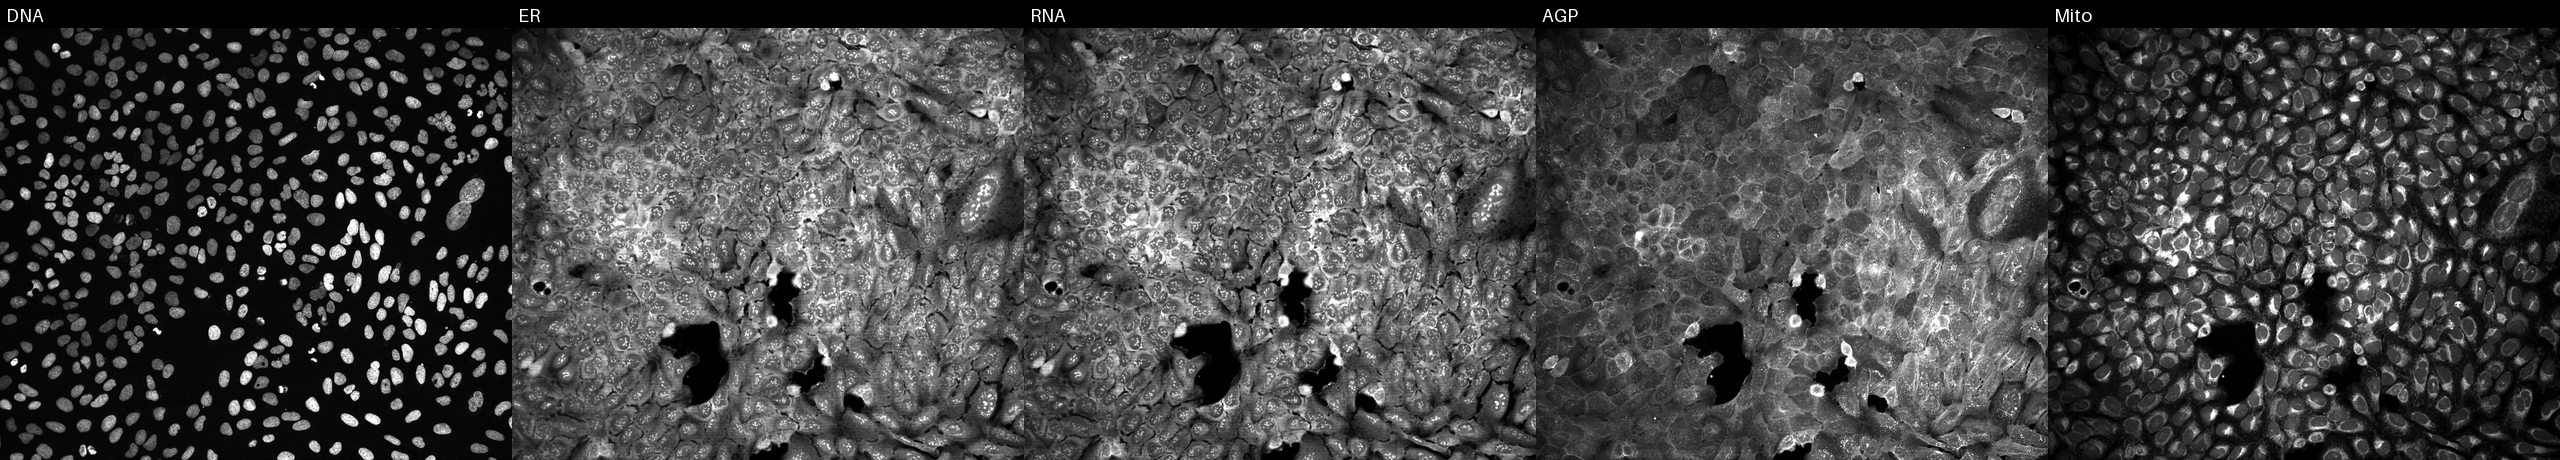
U2OS cells, Cell Painting assay, CRISPR-edited to disrupt MMP23B (JUMP id JCP2022_804220). Channels (left→right): Hoechst 33342, concanavalin A, SYTO 14, phalloidin and WGA, MitoTracker. Each panel is percentile-stretched 16-bit fluorescence.